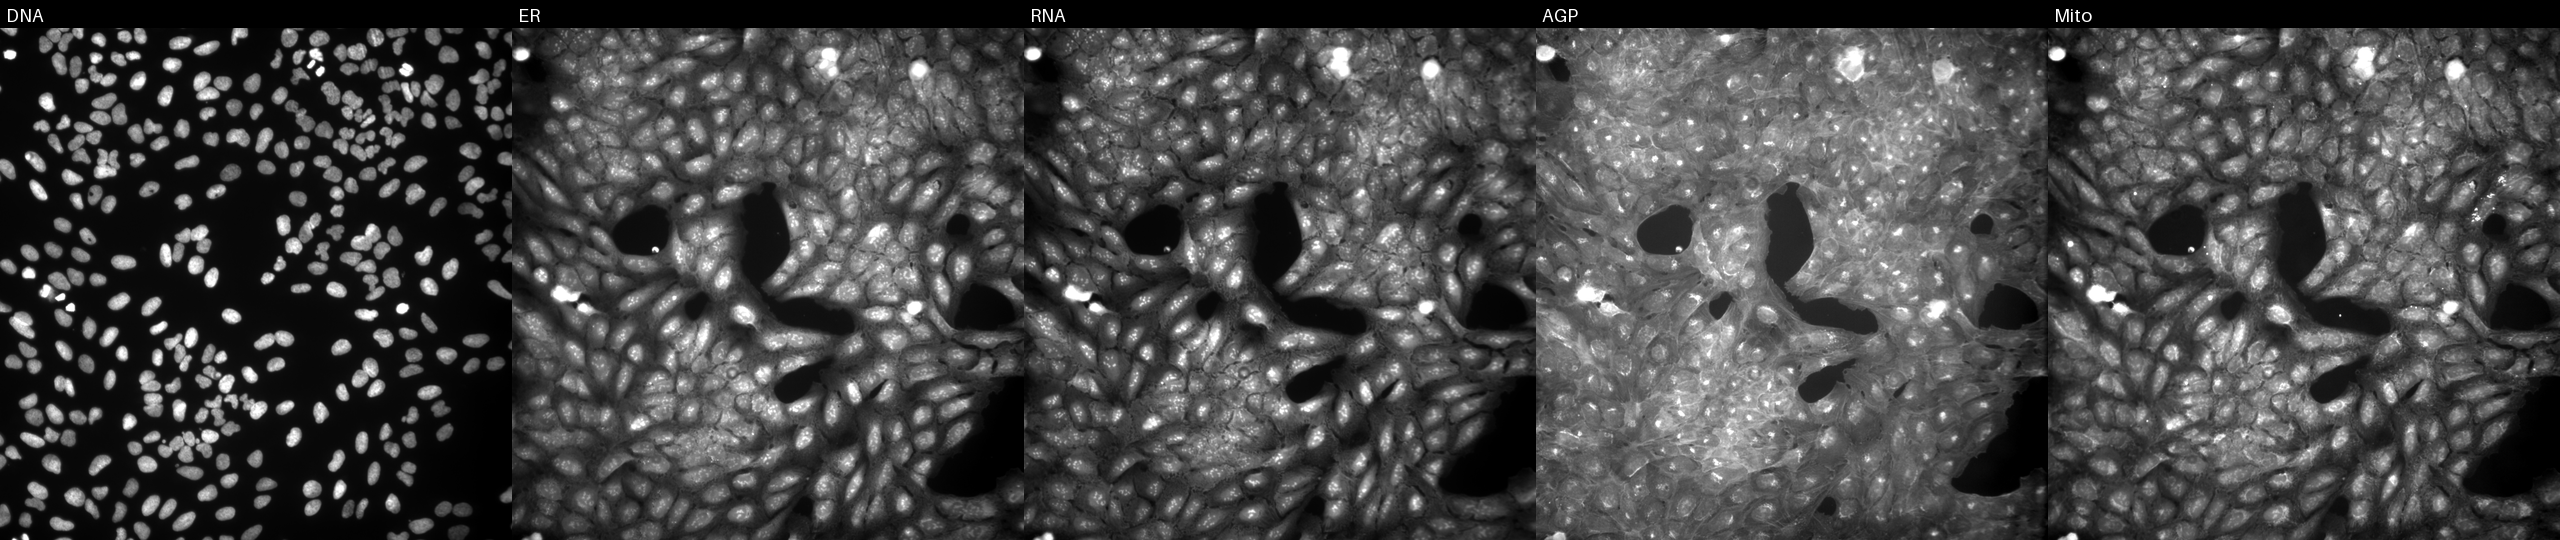
U2OS cells, Cell Painting assay, treated with a small-molecule compound (InChIKey YAMRRJLJTCEUOF-UHFFFAOYSA-N) (JUMP id JCP2022_107231). From left to right: DNA, ER, RNA, AGP, and Mito. Each panel is percentile-stretched 16-bit fluorescence.